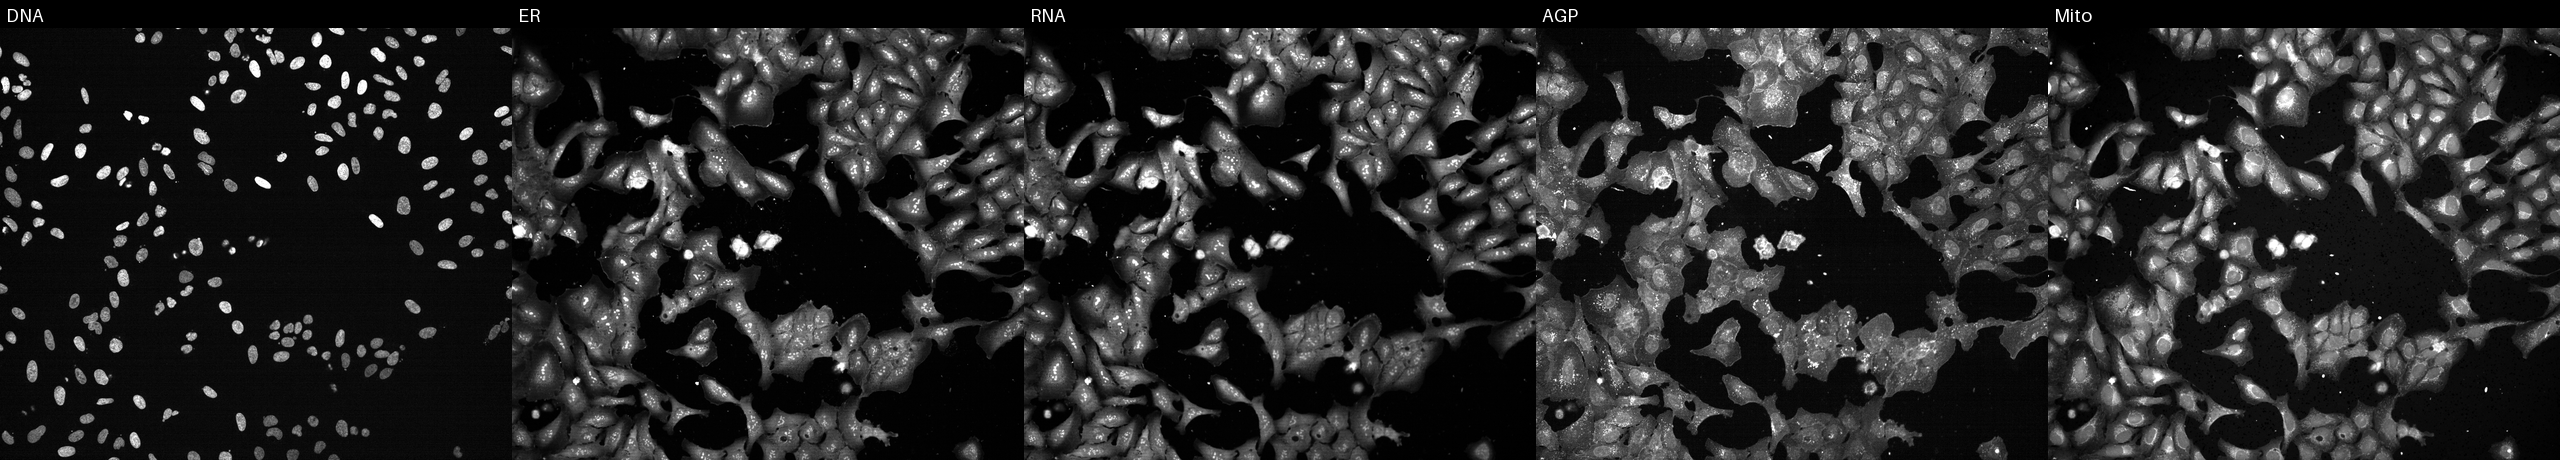
High-content fluorescence microscopy (Cell Painting). Cell line: U2OS. Perturbation: following CRISPR knockout of PABPC1 (JUMP id JCP2022_804874). The five panels, left to right, show DNA, ER, RNA, AGP, and Mito. Source 13, plate CP-CC9-R1-01, well I17.